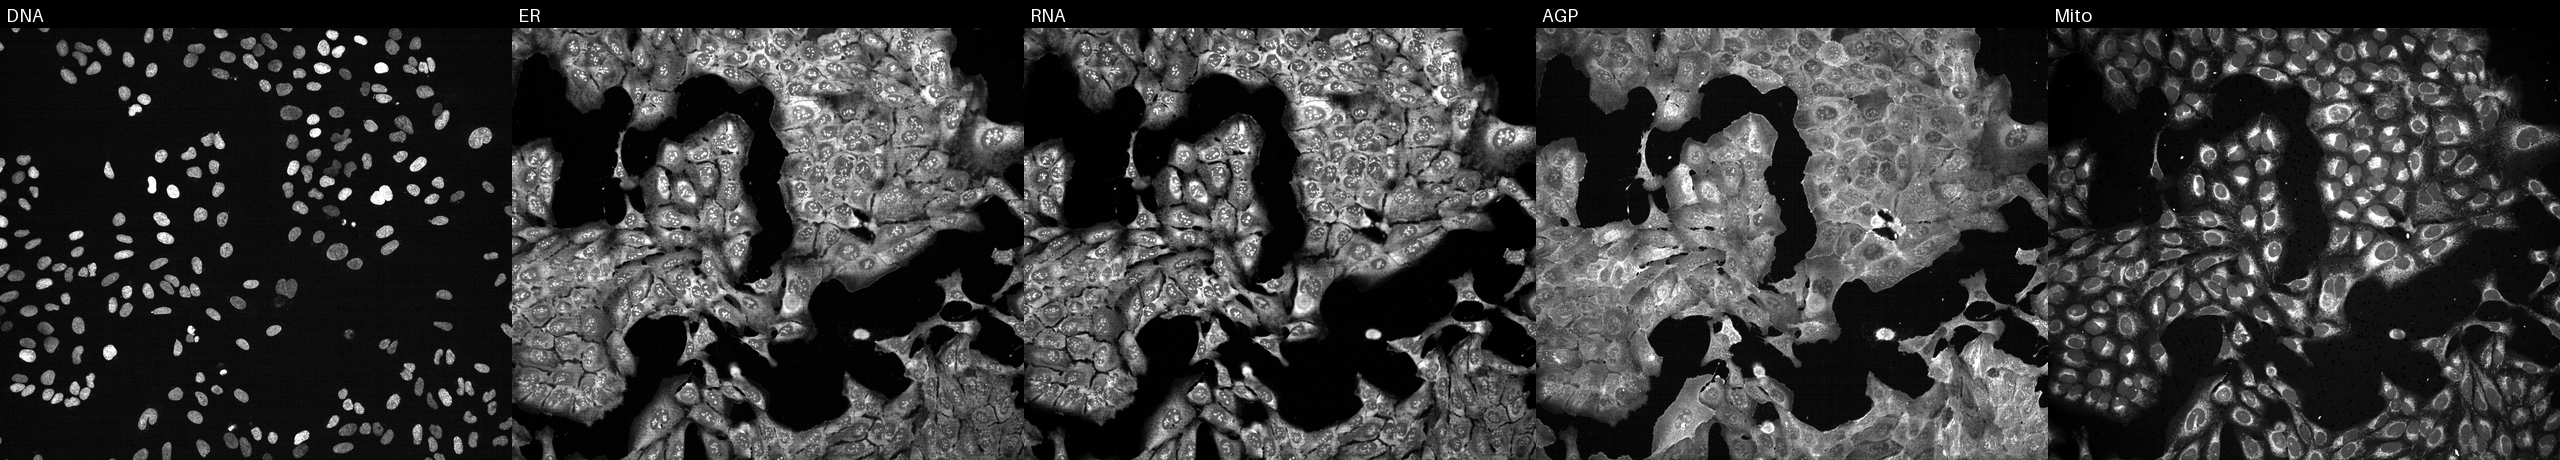
High-content fluorescence microscopy (Cell Painting). Cell line: U2OS. Perturbation: with AKR1B10 knocked out by CRISPR. From left to right: DNA, ER, RNA, AGP, and Mito.